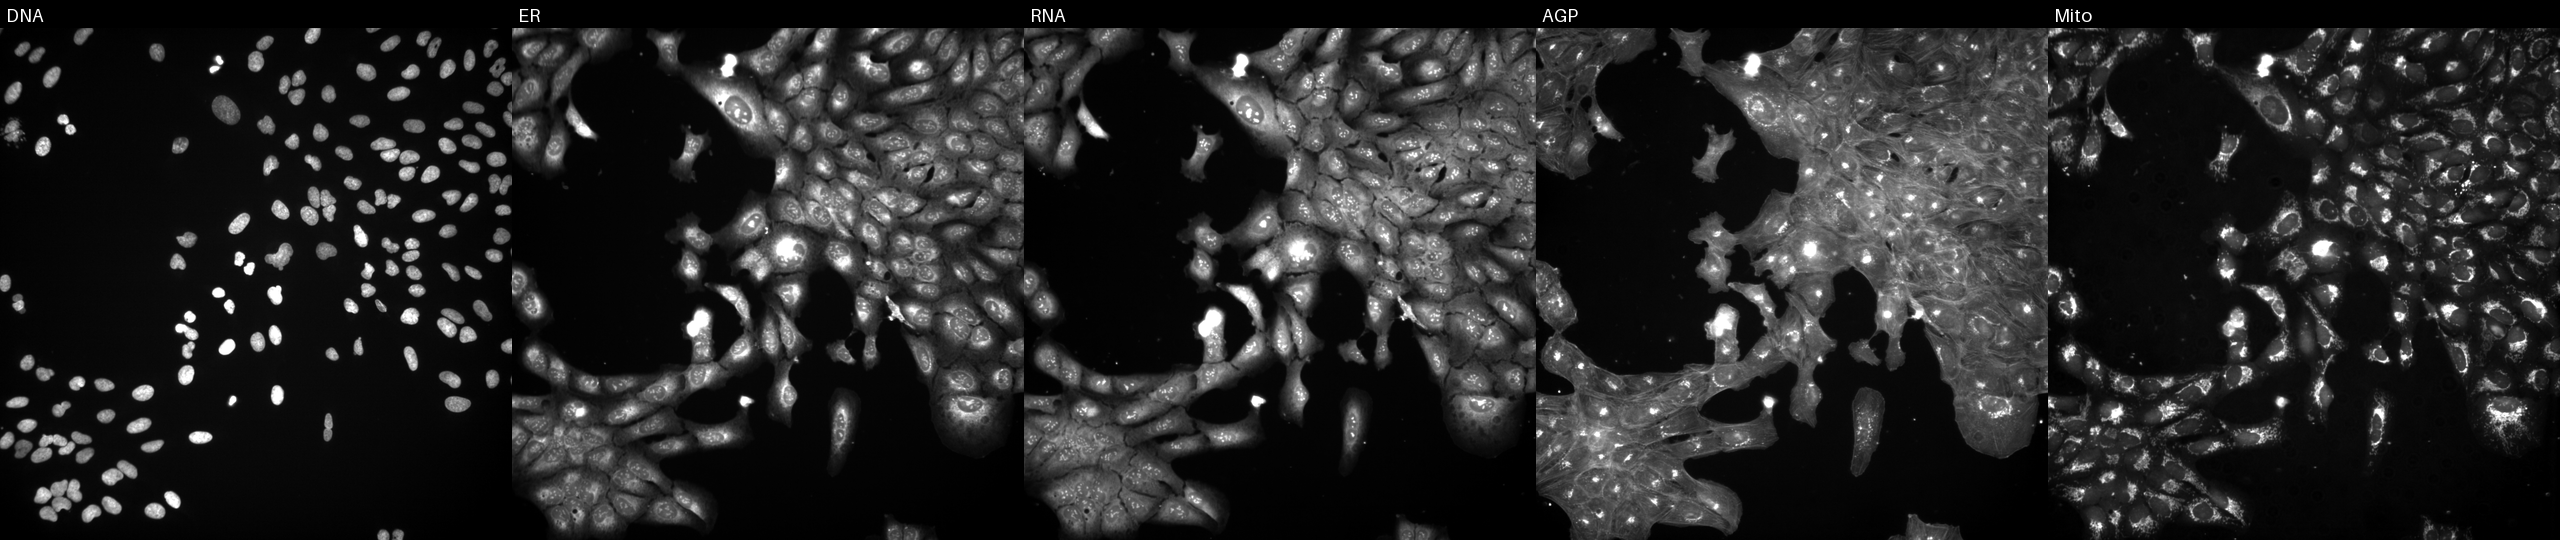
Five-channel Cell Painting image of U2OS cells exposed to DMSO alone as a negative control. From left to right: DNA, ER, RNA, AGP, and Mito.